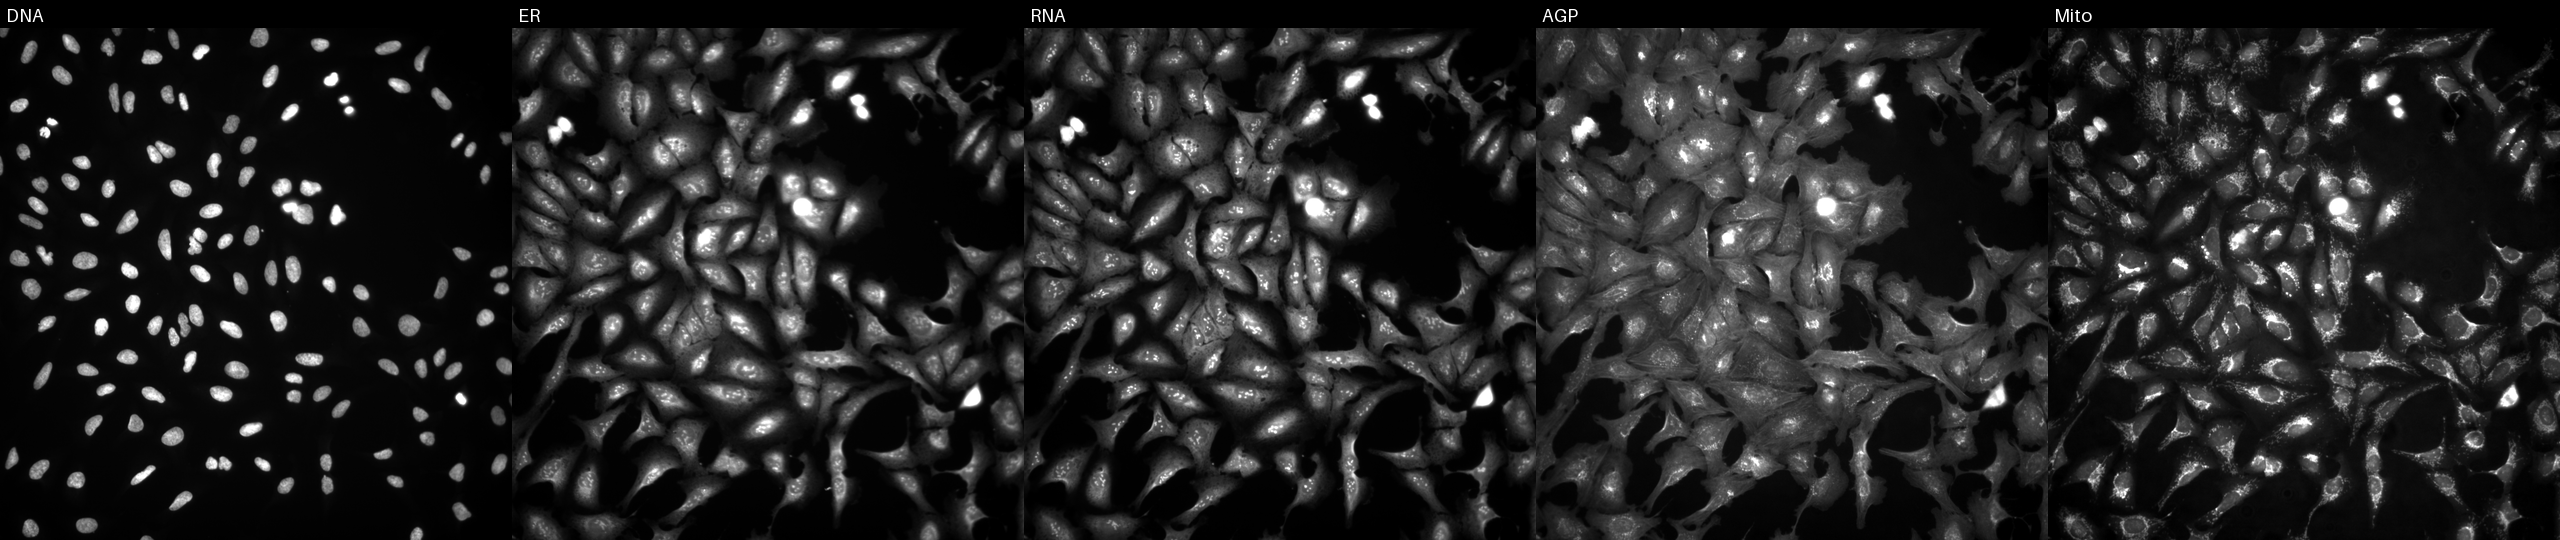
Five-channel Cell Painting image of U2OS cells untreated (empty-well control). The five panels, left to right, show DNA, ER, RNA, AGP, and Mito.